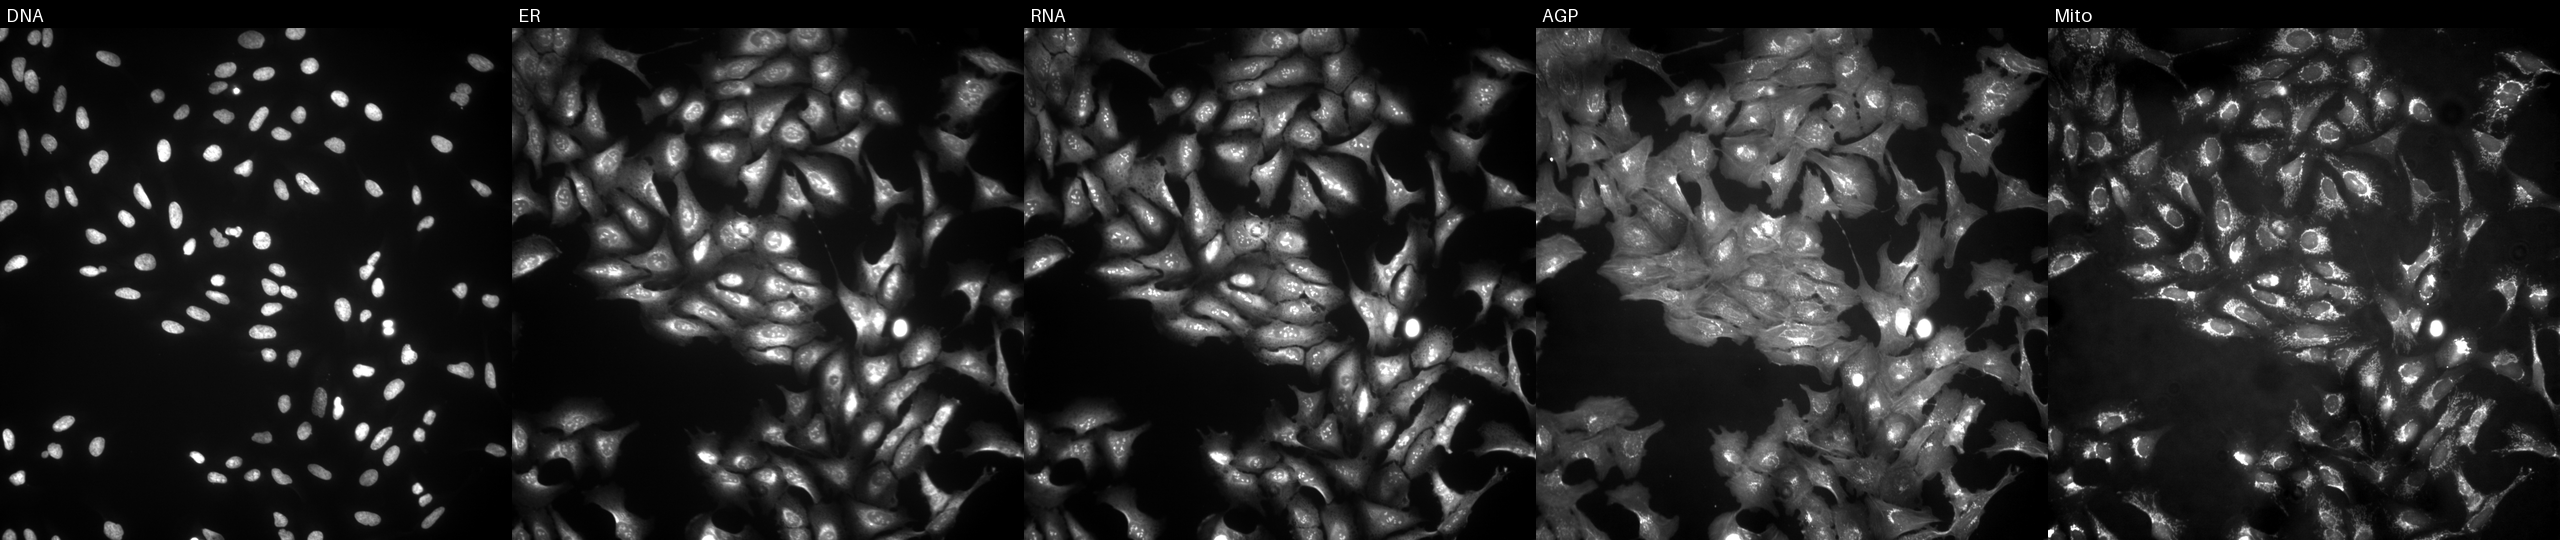
High-content fluorescence microscopy (Cell Painting). Cell line: U2OS. Perturbation: transduced with an ORF construct for SLC22A16 (JUMP id JCP2022_904197). From left to right: DNA, ER, RNA, AGP, and Mito. Source 4, plate BR00123506, well H17.